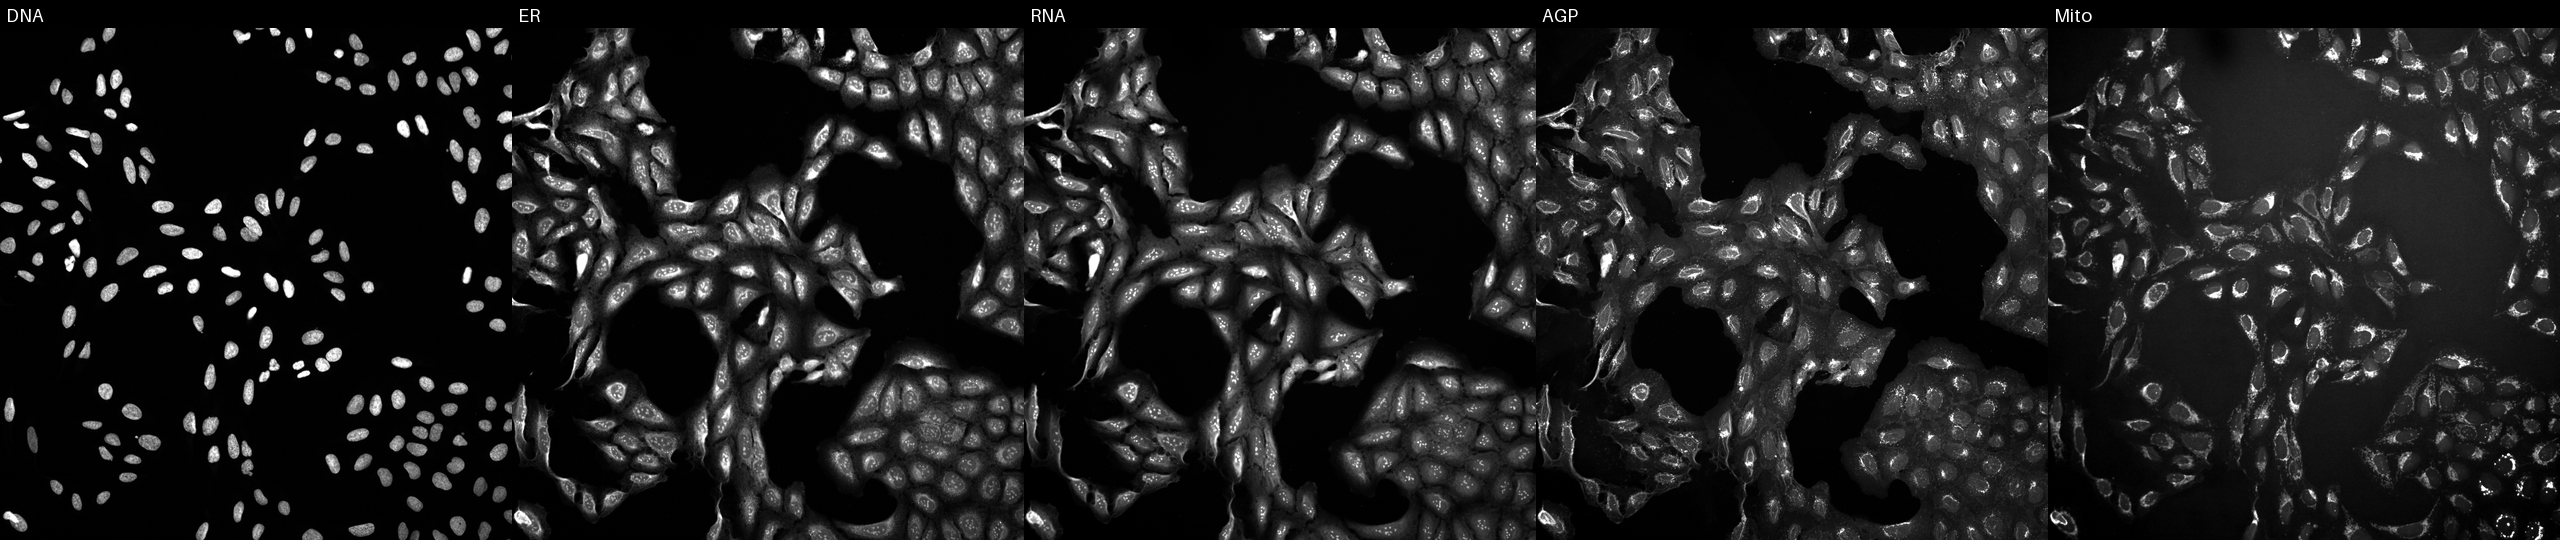
Five-channel Cell Painting image of U2OS cells exposed to a small-molecule compound (InChIKey QXKHYNVANLEOEG-UHFFFAOYSA-N) [SMILES: COc1c2occc2cc2ccc(=O)oc12]. The five panels, left to right, show DNA, ER, RNA, AGP, and Mito. Source 10, plate Dest210803-153958, well H07.